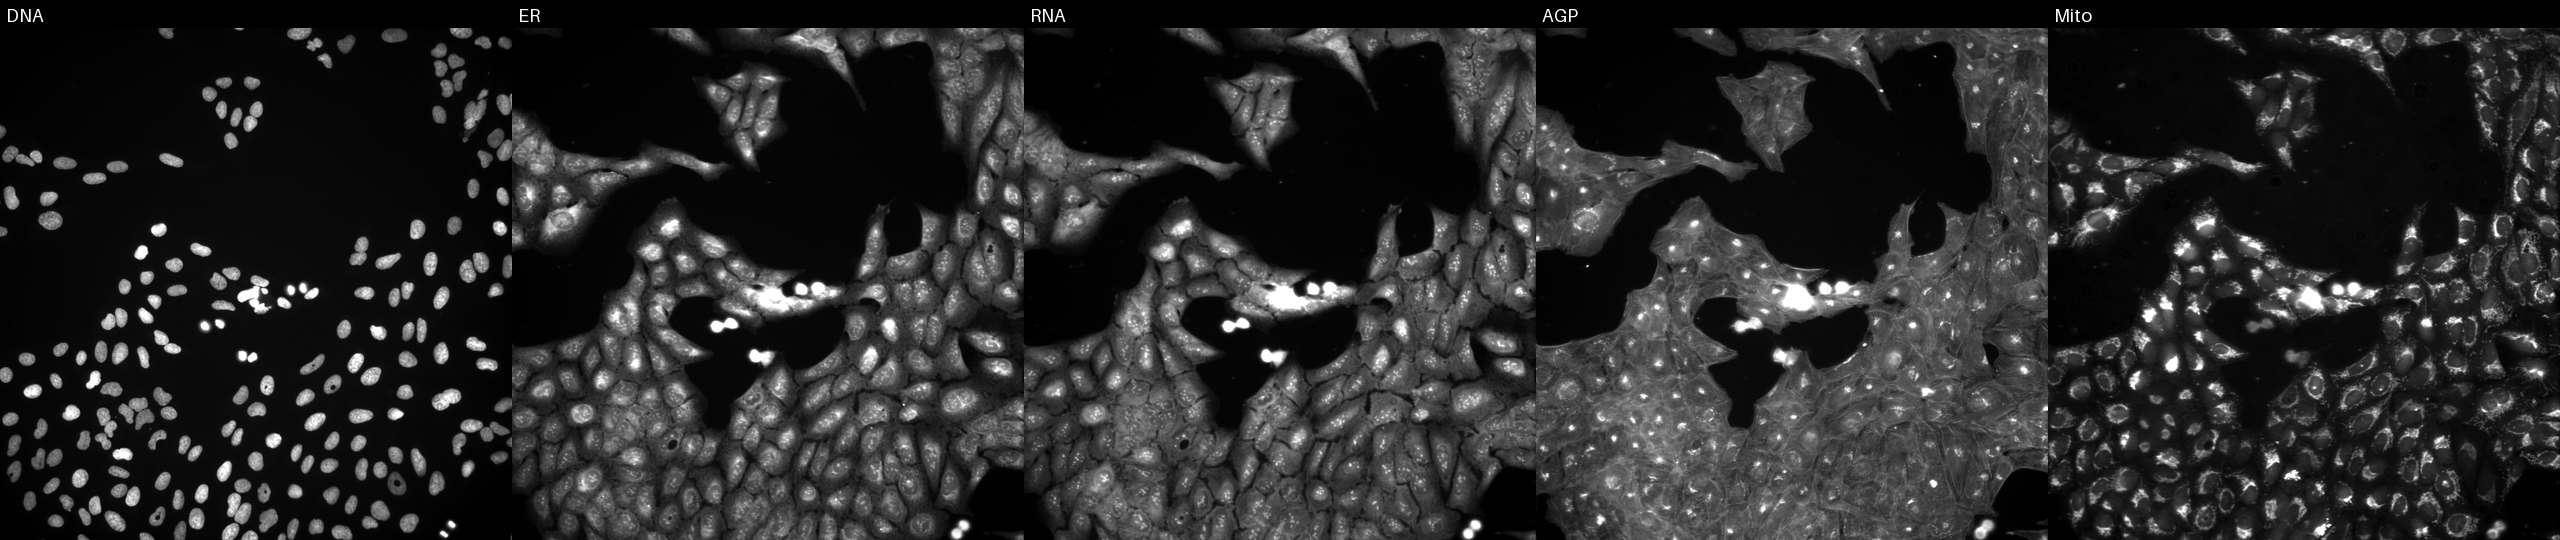
JUMP Cell Painting — TARGET2 plate. U2OS cells exposed to a small-molecule compound (InChIKey LQERMDXPGNOJCT-UHFFFAOYSA-N) (JUMP id JCP2022_051043). From left to right: DNA (nuclei); ER (endoplasmic reticulum); RNA (nucleoli and cytoplasmic RNA); AGP (actin cytoskeleton, Golgi, and plasma membrane); Mito (mitochondria).